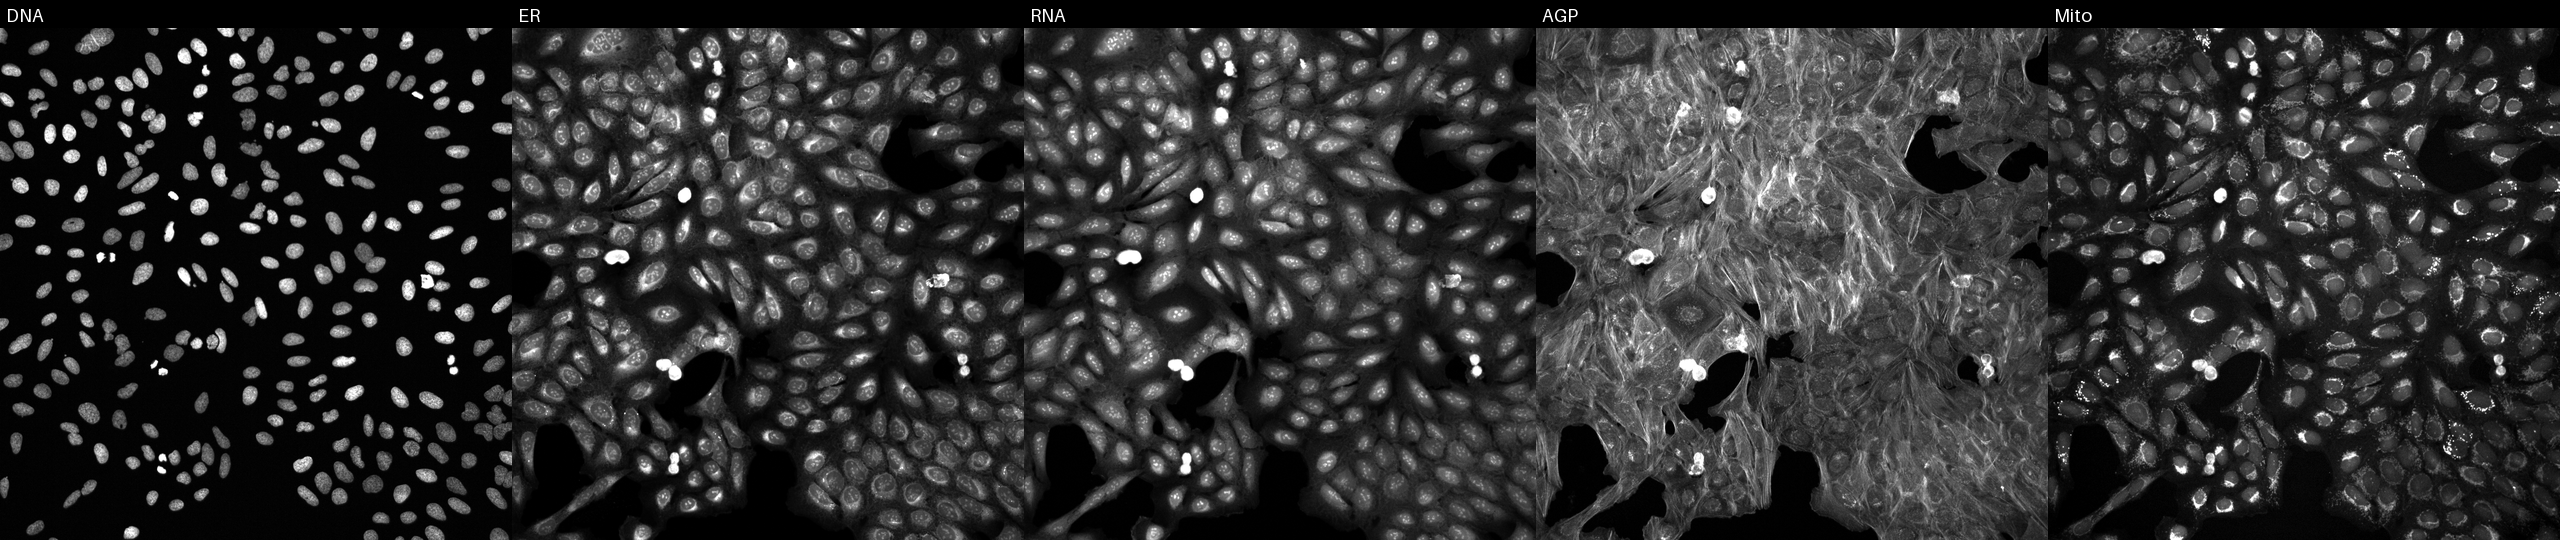
Five-channel Cell Painting image of U2OS cells exposed to a small-molecule compound (InChIKey FWMZXBYERIHXKD-UHFFFAOYSA-N). Channels (left→right): DNA (nuclei); ER (endoplasmic reticulum); RNA (nucleoli and cytoplasmic RNA); AGP (actin cytoskeleton, Golgi, and plasma membrane); Mito (mitochondria). Source 6, plate 110000293083, well N20.